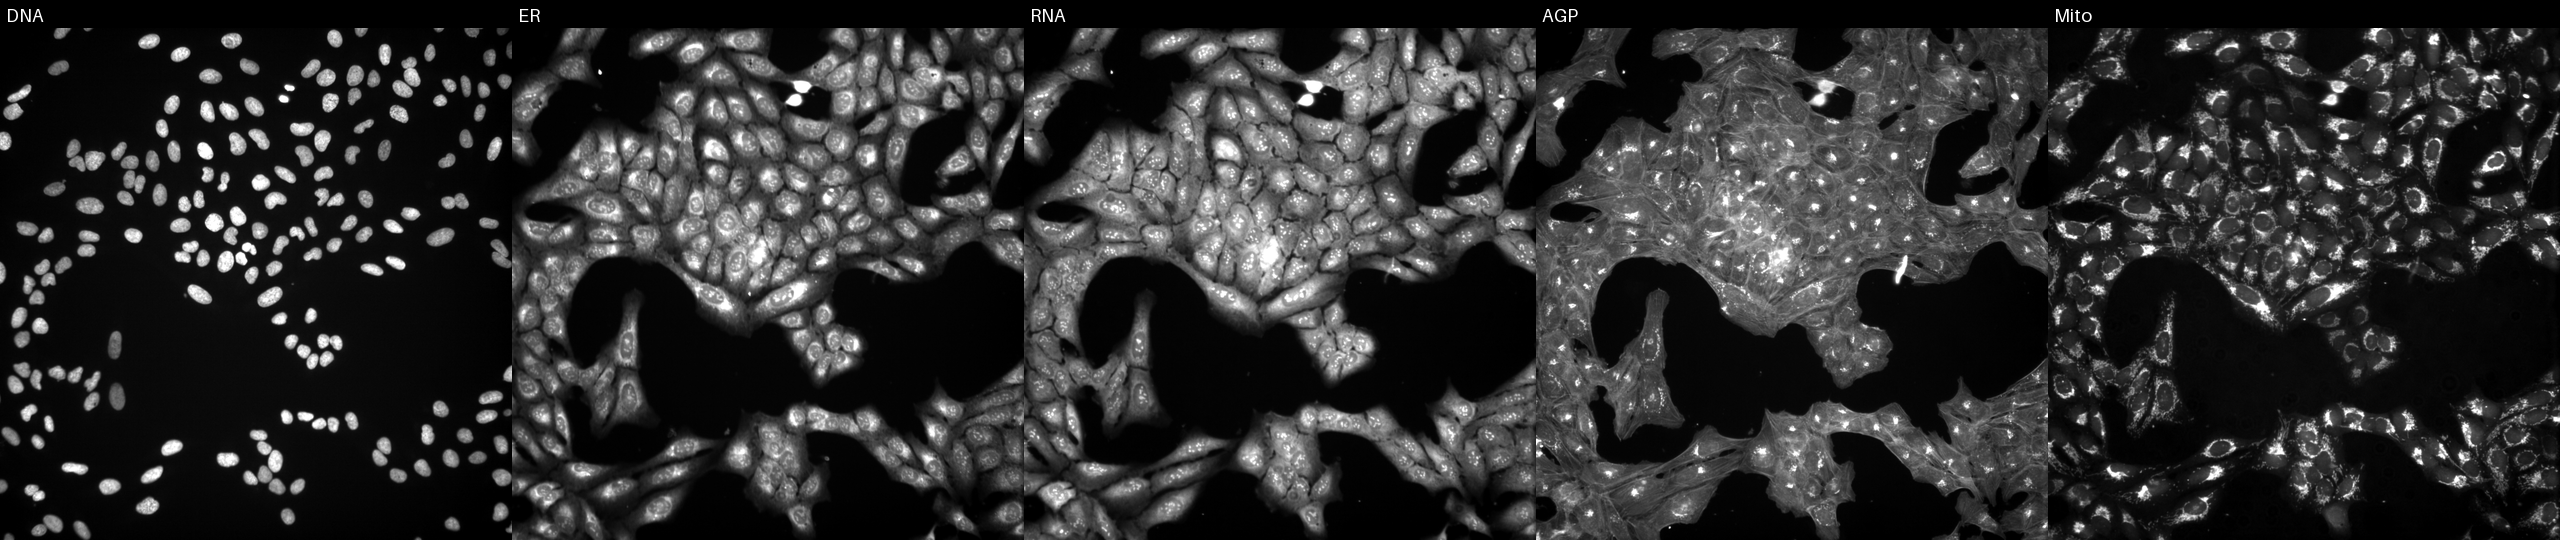
This image strip shows the five Cell Painting channels for a single field of U2OS cells perturbed with a small-molecule compound (InChIKey CZMUSNUDCIBTFJ-UHFFFAOYSA-N). The five panels, left to right, show DNA, ER, RNA, AGP, and Mito.